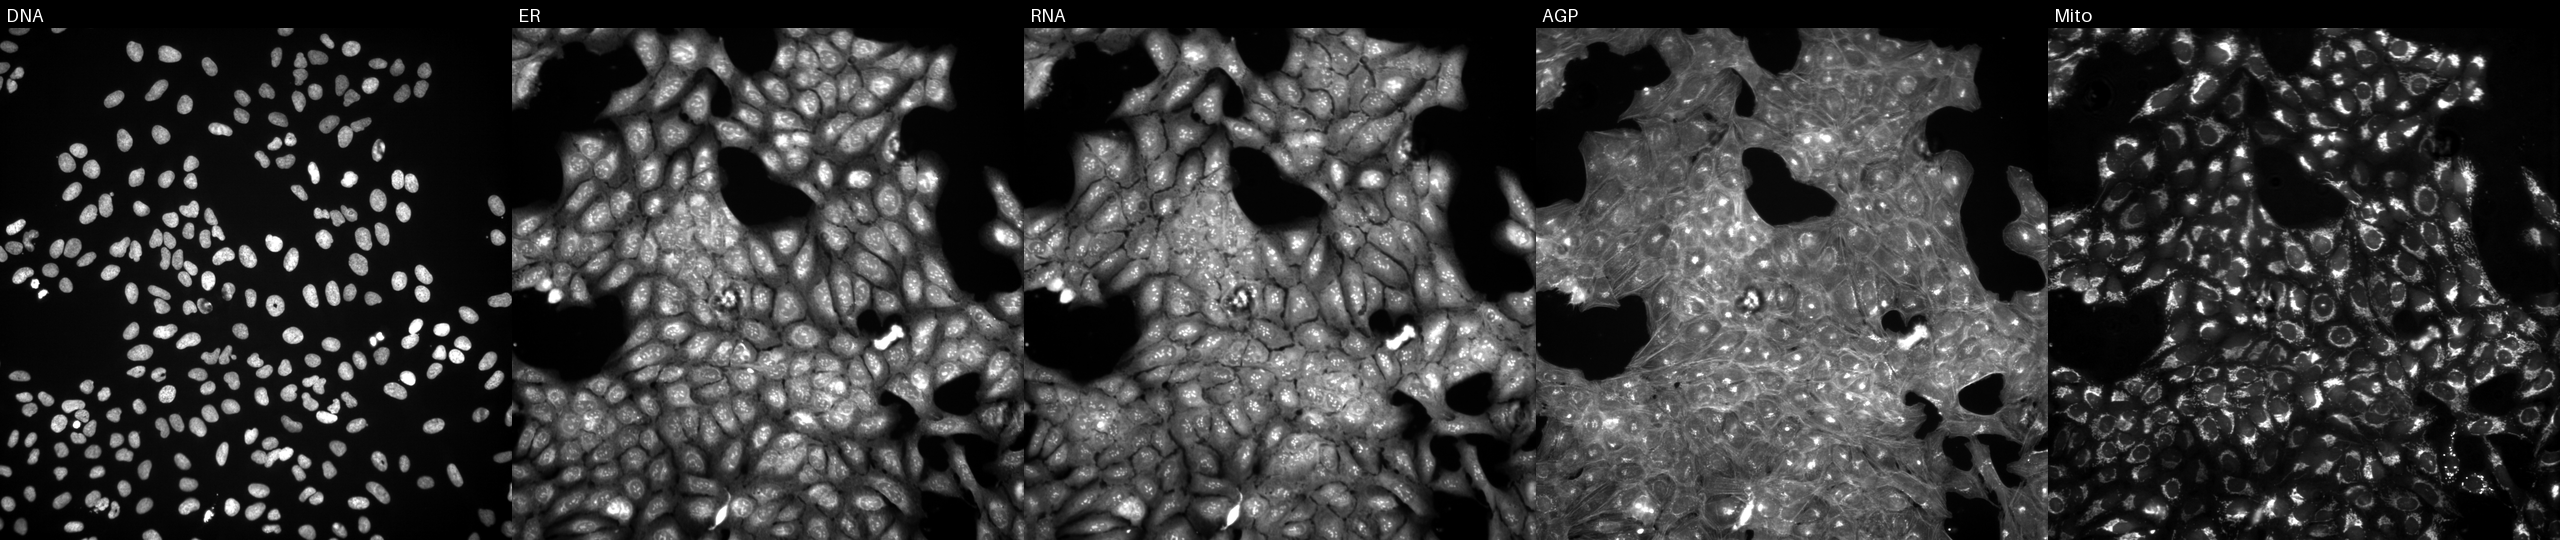
From left to right: DNA (nuclei); ER (endoplasmic reticulum); RNA (nucleoli and cytoplasmic RNA); AGP (actin cytoskeleton, Golgi, and plasma membrane); Mito (mitochondria). U2OS osteosarcoma cells treated with DMSO vehicle only (negative control) (JUMP id JCP2022_033924). Cell Painting assay, JUMP-CP dataset. Source 3, plate JCPQC051, well D18.